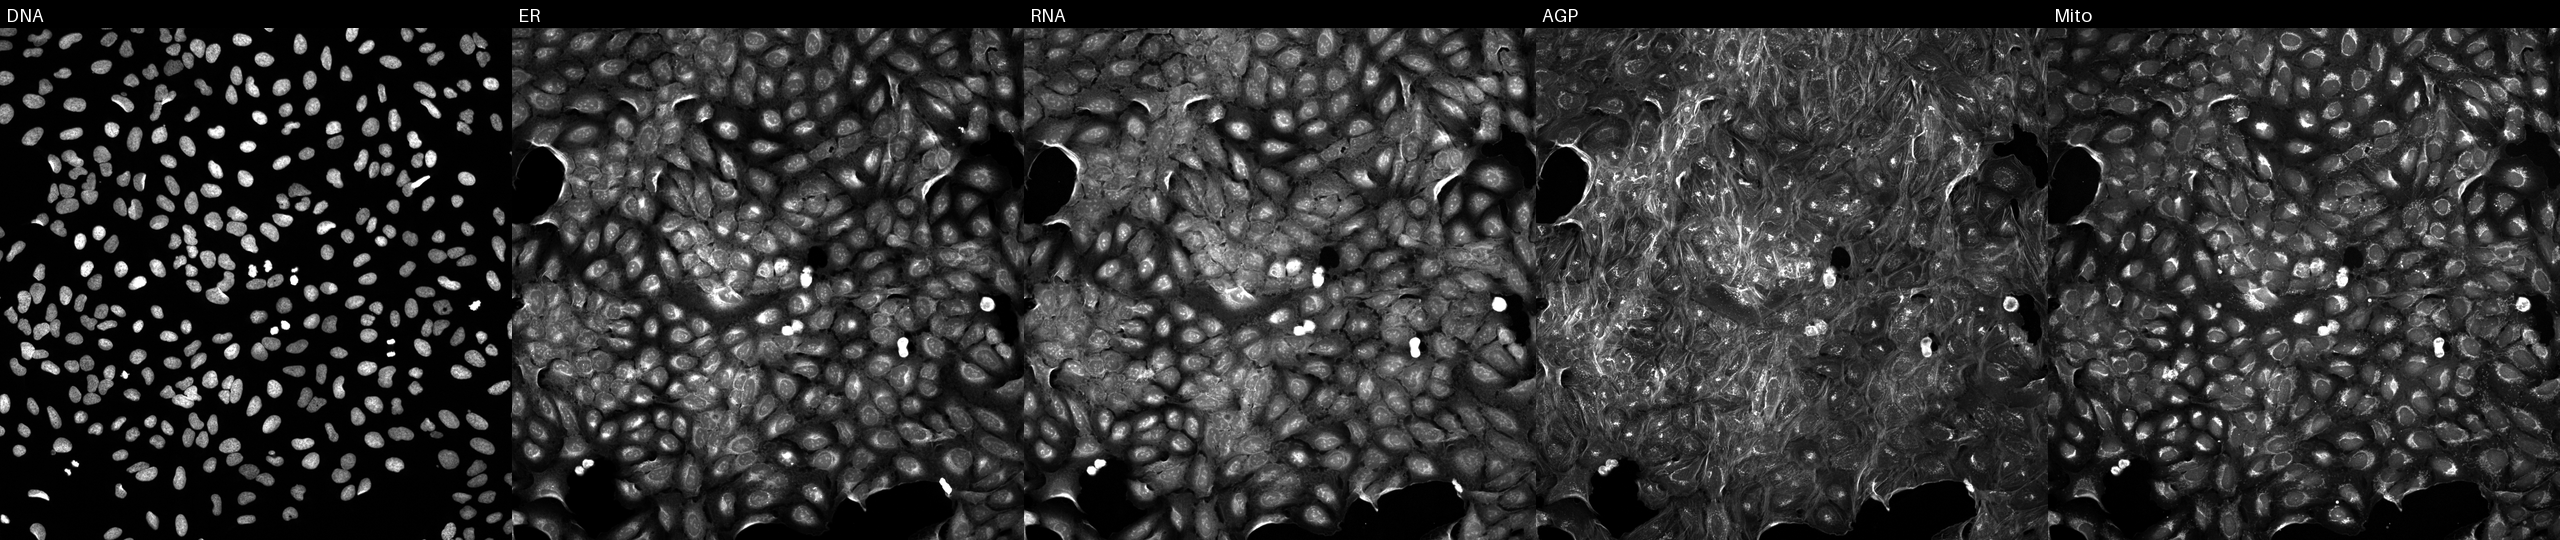
Five-channel Cell Painting image of U2OS cells treated with DMSO vehicle only (negative control) (JUMP id JCP2022_033924). From left to right: DNA (nuclei); ER (endoplasmic reticulum); RNA (nucleoli and cytoplasmic RNA); AGP (actin cytoskeleton, Golgi, and plasma membrane); Mito (mitochondria). Source 5, plate ACPJUM051, well H06.